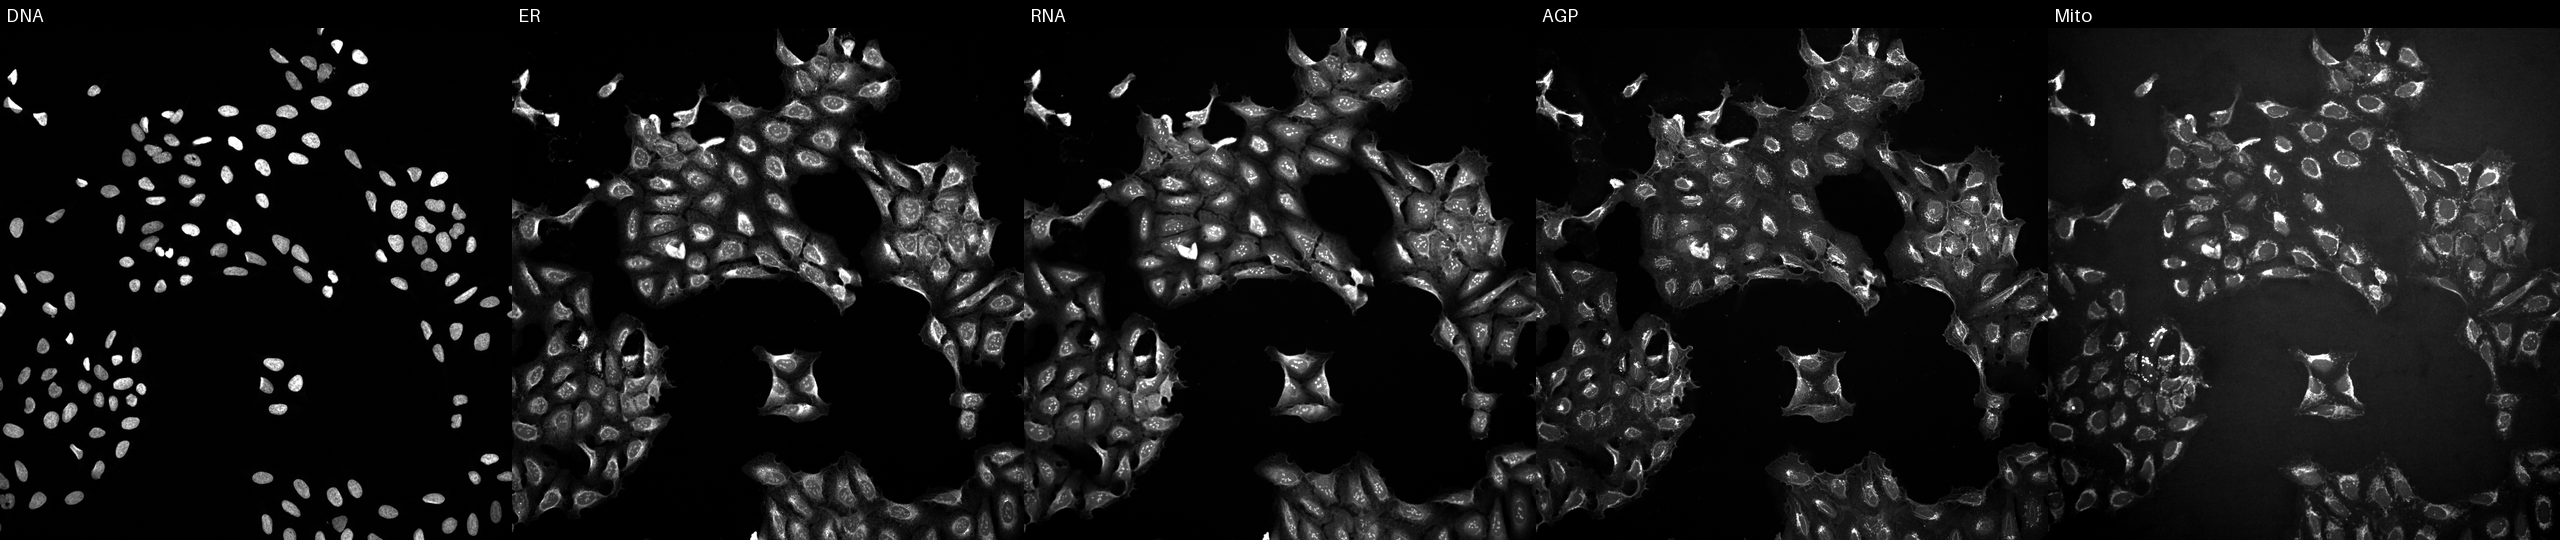
Panels show, left to right, DNA, ER, RNA, AGP, and Mito. U2OS osteosarcoma cells perturbed with a small-molecule compound [SMILES: OCc1ccc(CO)o1]. Cell Painting assay, JUMP-CP dataset. Source 10, plate Dest210803-153958, well H03.